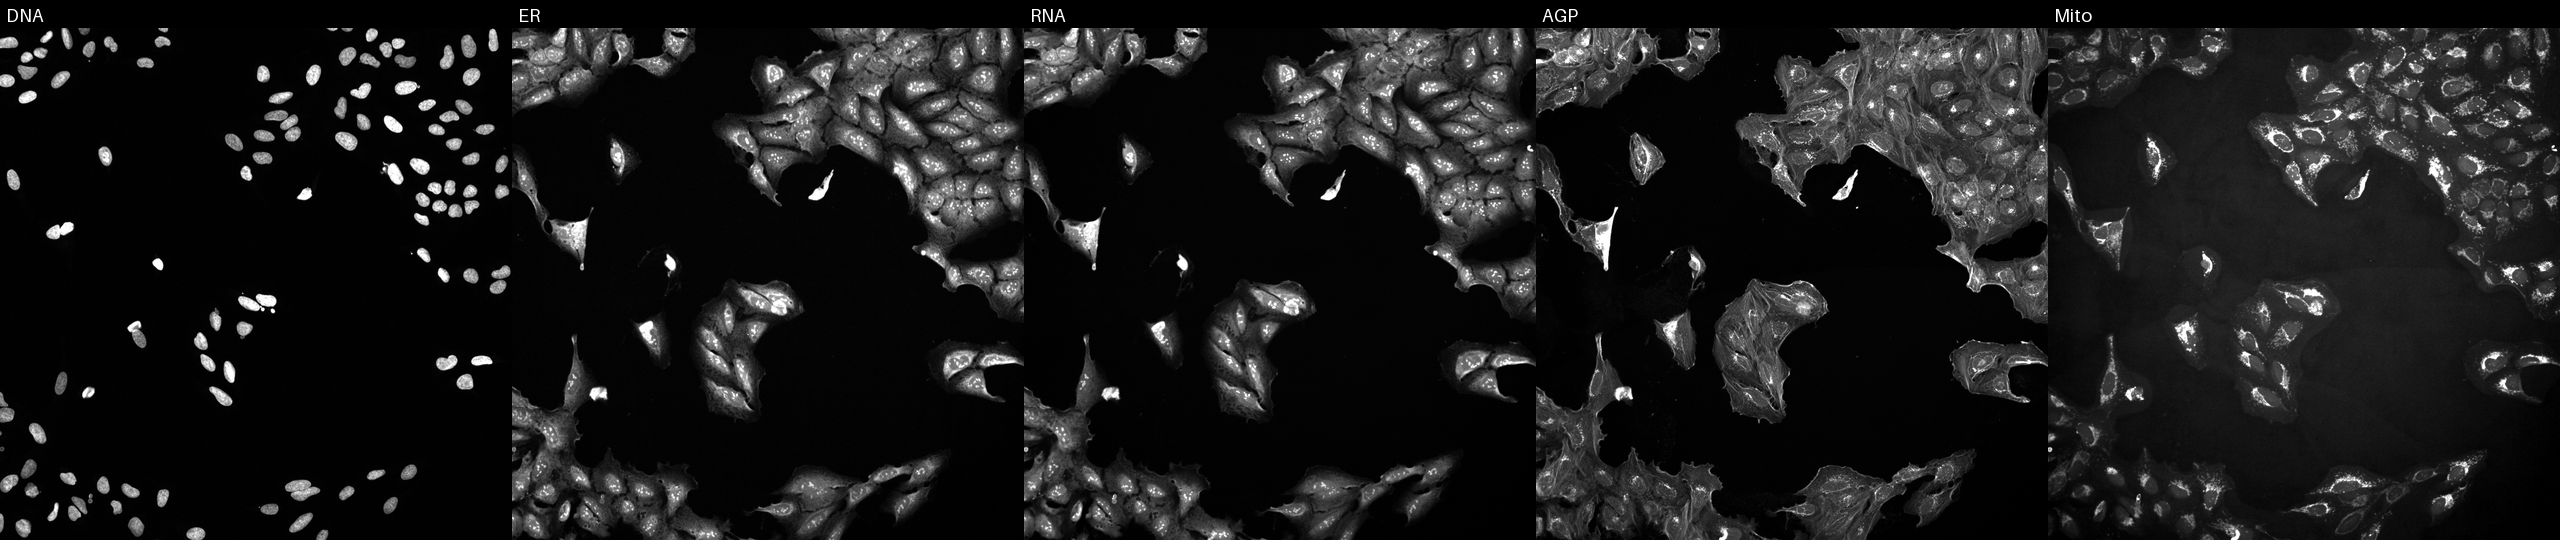
U2OS cells, Cell Painting assay, perturbed with a small-molecule compound (InChIKey CQHBQPSSJQUYGL-UHFFFAOYSA-N) (JUMP id JCP2022_012799). From left to right: Hoechst 33342, concanavalin A, SYTO 14, phalloidin and WGA, MitoTracker. Each panel is percentile-stretched 16-bit fluorescence.